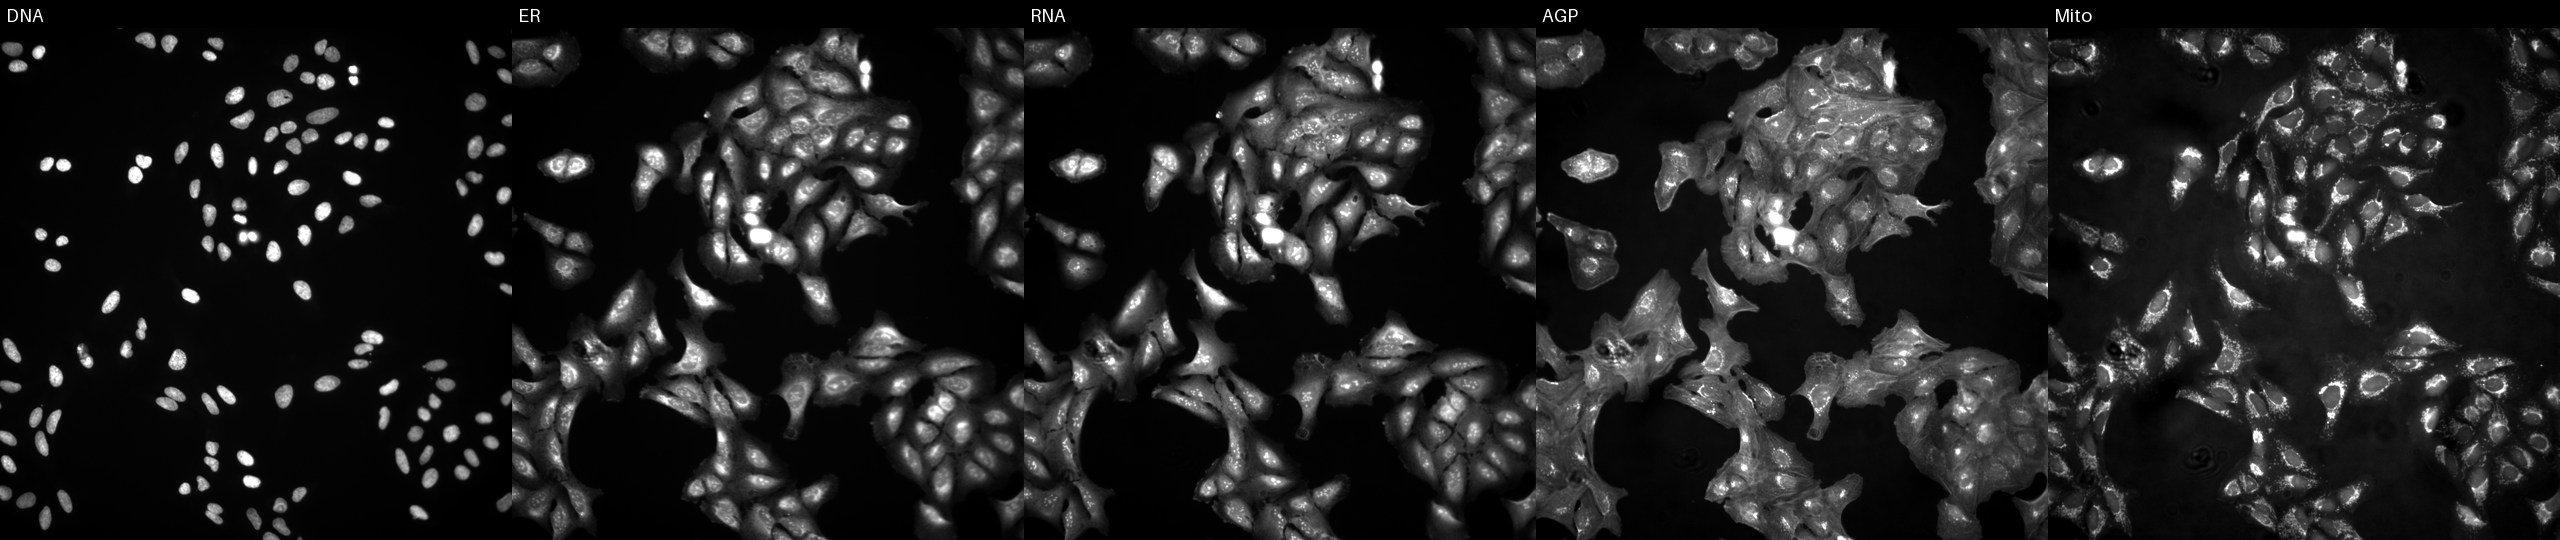
U2OS cells, Cell Painting assay, untreated (empty-well control) (JUMP id JCP2022_999999). From left to right: DNA (nuclei); ER (endoplasmic reticulum); RNA (nucleoli and cytoplasmic RNA); AGP (actin cytoskeleton, Golgi, and plasma membrane); Mito (mitochondria). Each panel is percentile-stretched 16-bit fluorescence.